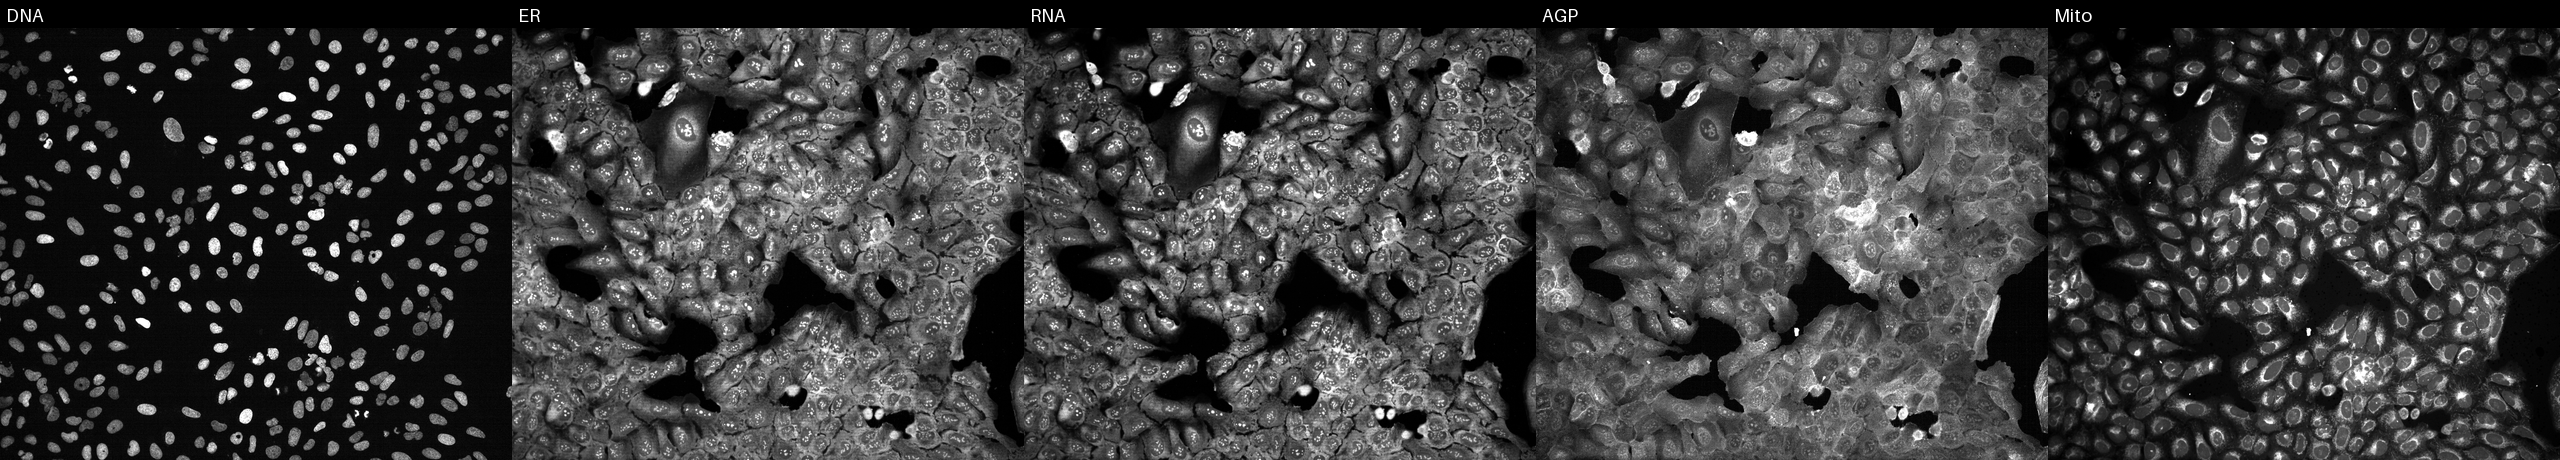
This image strip shows the five Cell Painting channels for a single field of U2OS cells following CRISPR knockout of SLC16A2 (JUMP id JCP2022_806387). Channels (left→right): DNA, ER, RNA, AGP, and Mito.